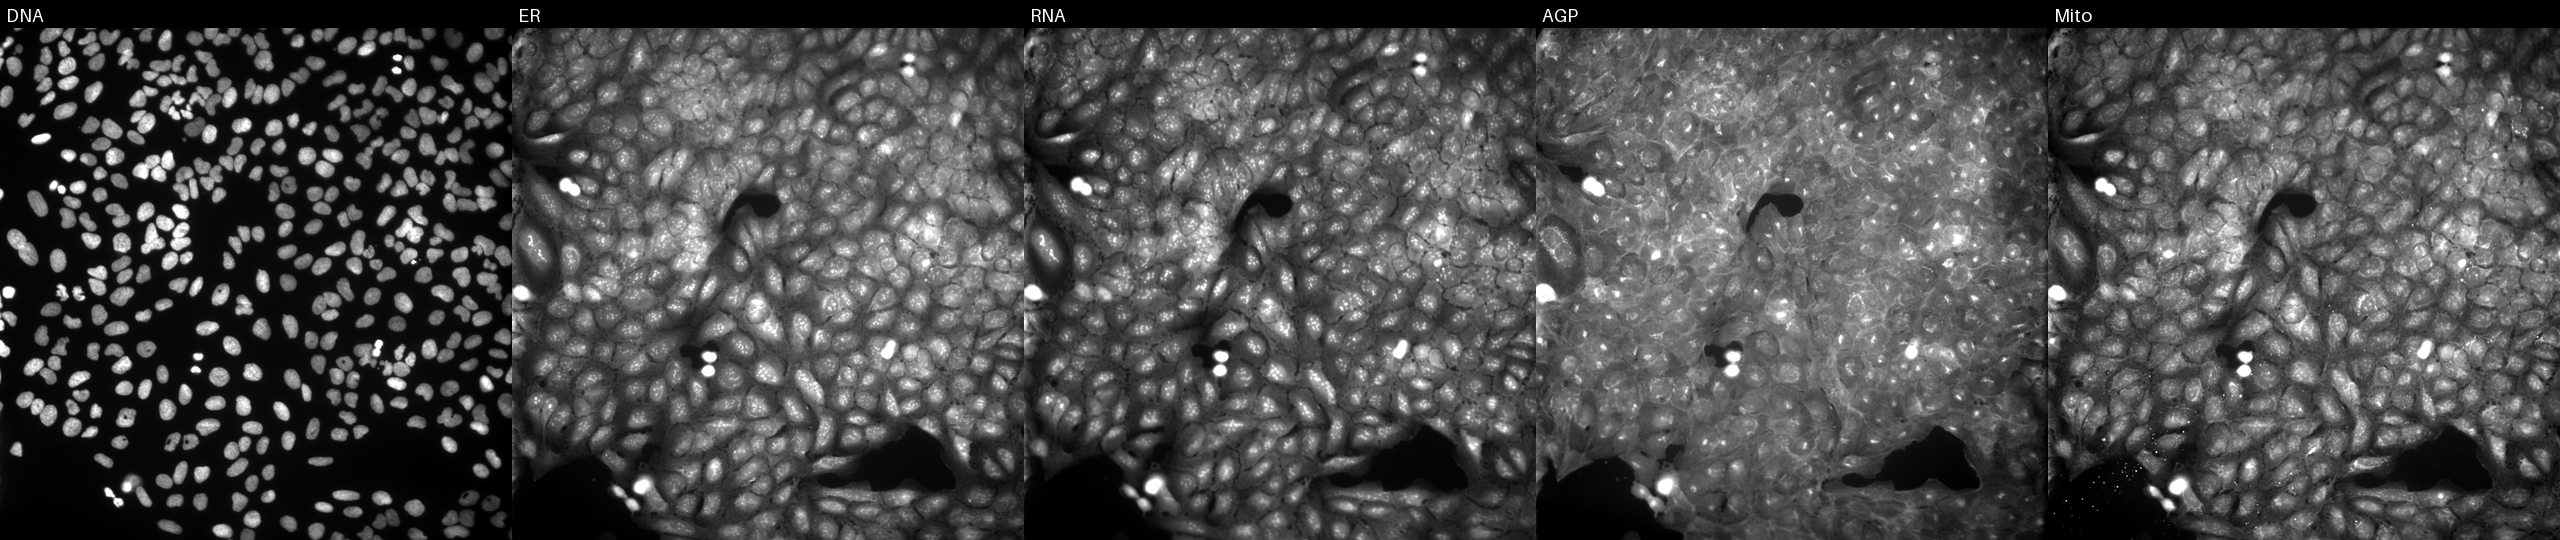
Five-channel Cell Painting image of U2OS cells exposed to a small-molecule compound (InChIKey NXWAEGJPMHPOLT-UHFFFAOYSA-N) (JUMP id JCP2022_062068). From left to right: Hoechst 33342, concanavalin A, SYTO 14, phalloidin and WGA, MitoTracker.